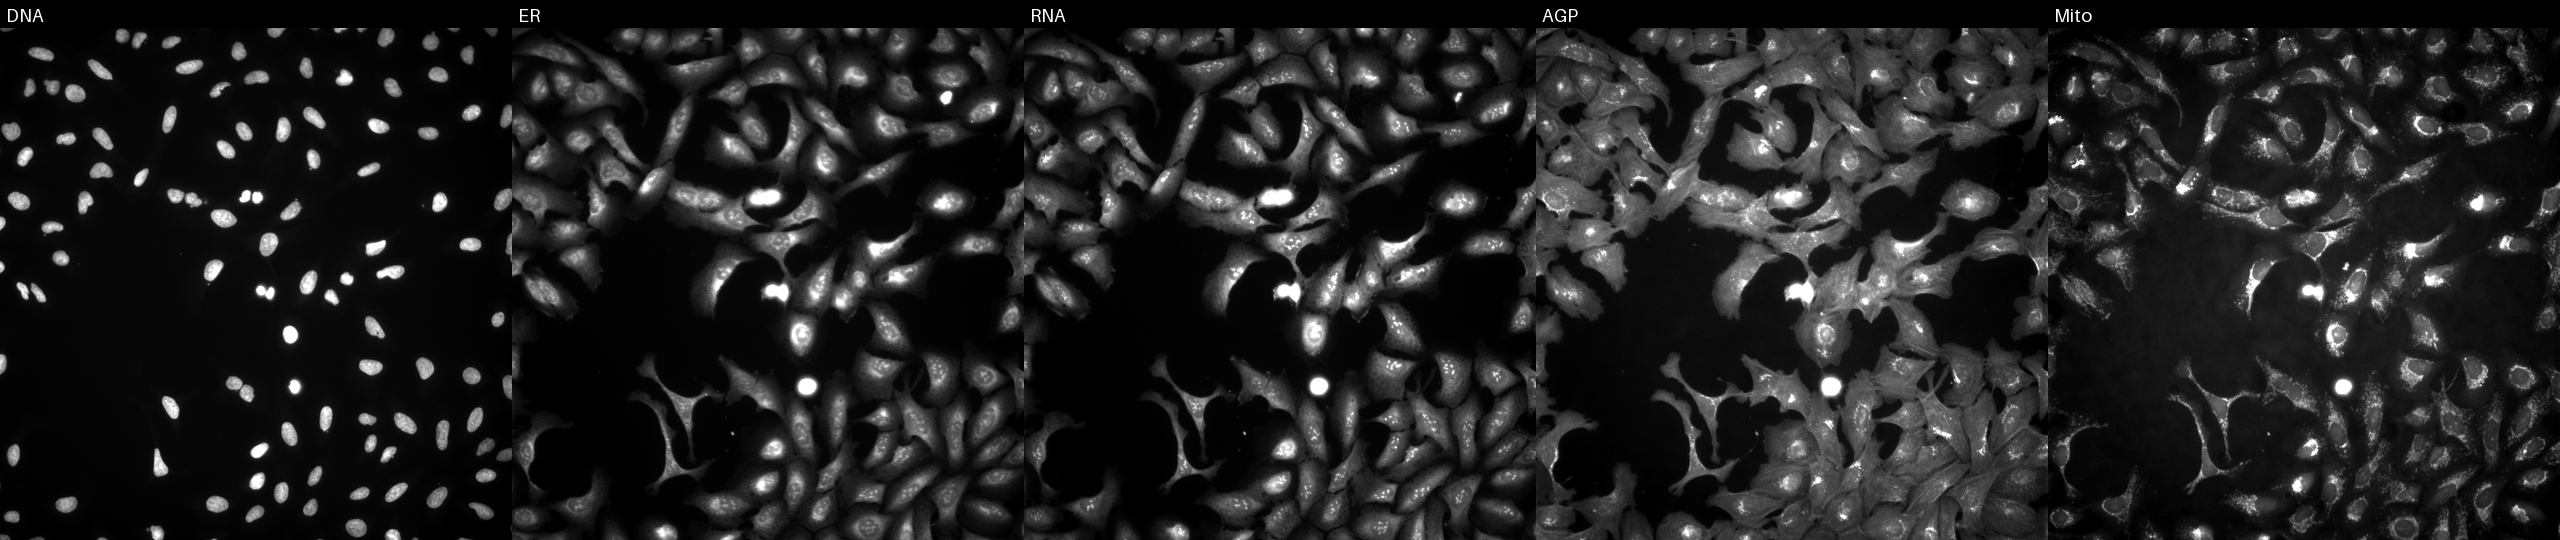
U2OS cells, Cell Painting assay, overexpressing LPGAT1 via ORF transduction. The five panels, left to right, show DNA (nuclei); ER (endoplasmic reticulum); RNA (nucleoli and cytoplasmic RNA); AGP (actin cytoskeleton, Golgi, and plasma membrane); Mito (mitochondria). Each panel is percentile-stretched 16-bit fluorescence. Source 4, plate BR00123509, well E11.